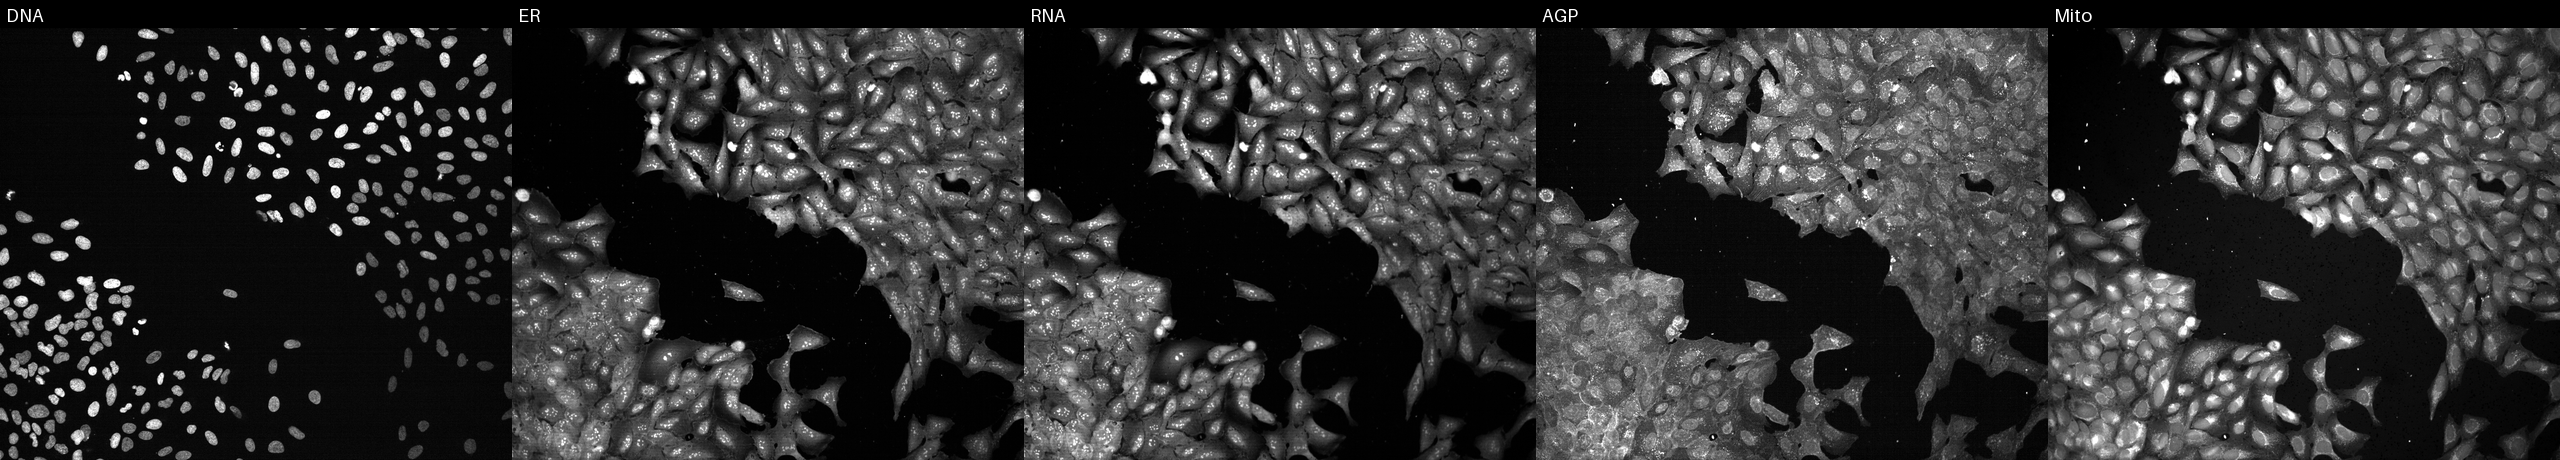
From left to right: Hoechst 33342, concanavalin A, SYTO 14, phalloidin and WGA, MitoTracker. U2OS osteosarcoma cells CRISPR-edited to disrupt DHRS4 (JUMP id JCP2022_801793). Cell Painting assay, JUMP-CP dataset. Source 13, plate CP-CC9-R1-01, well H20.